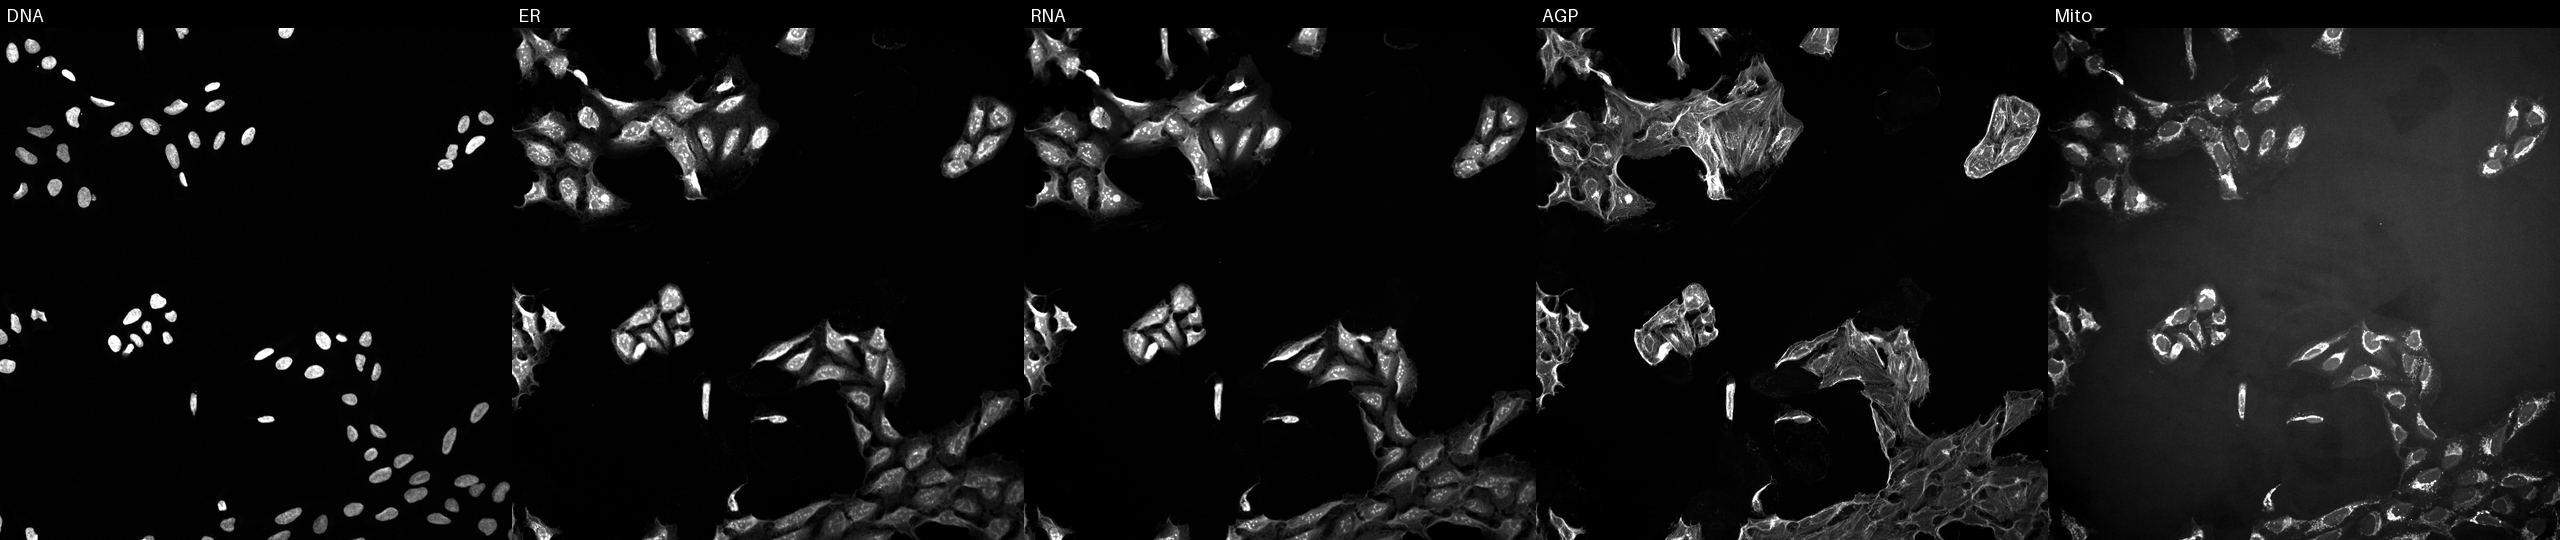
JUMP Cell Painting — TARGET2 plate. U2OS cells exposed to the positive-control compound quinidine. Panels show, left to right, DNA (nuclei); ER (endoplasmic reticulum); RNA (nucleoli and cytoplasmic RNA); AGP (actin cytoskeleton, Golgi, and plasma membrane); Mito (mitochondria). Source 10, plate Dest210726-160150, well A02.